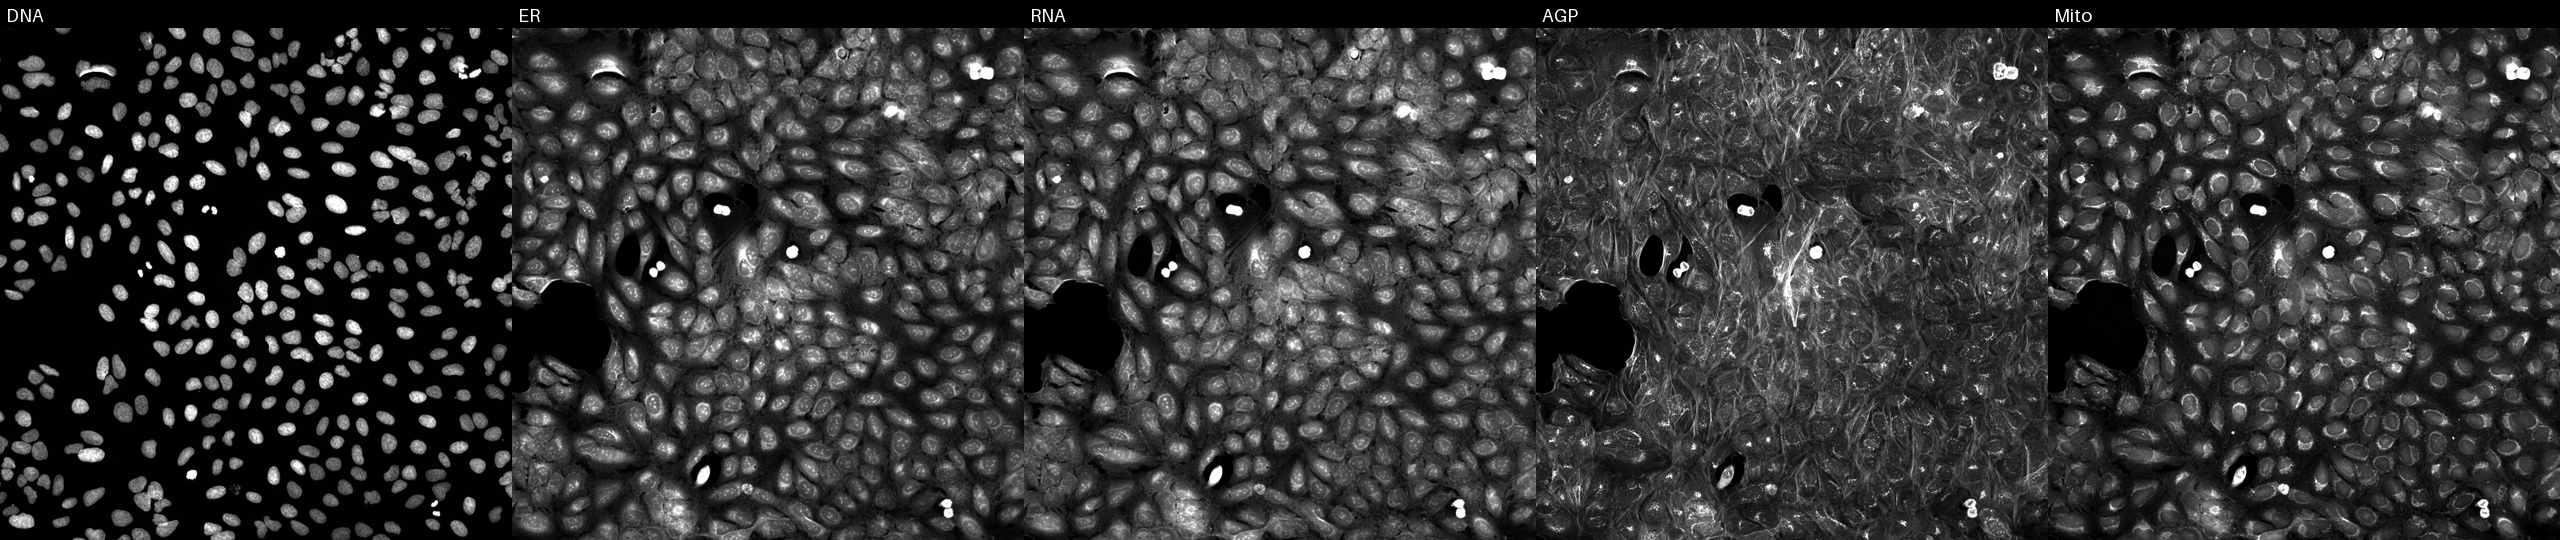
JUMP Cell Painting — COMPOUND plate. U2OS cells exposed to a small-molecule compound (InChIKey PTLNTIBXCCTANL-UHFFFAOYSA-N) (JUMP id JCP2022_070836). Channels (left→right): DNA (nuclei); ER (endoplasmic reticulum); RNA (nucleoli and cytoplasmic RNA); AGP (actin cytoskeleton, Golgi, and plasma membrane); Mito (mitochondria). Source 5, plate APTJUM106, well F07.